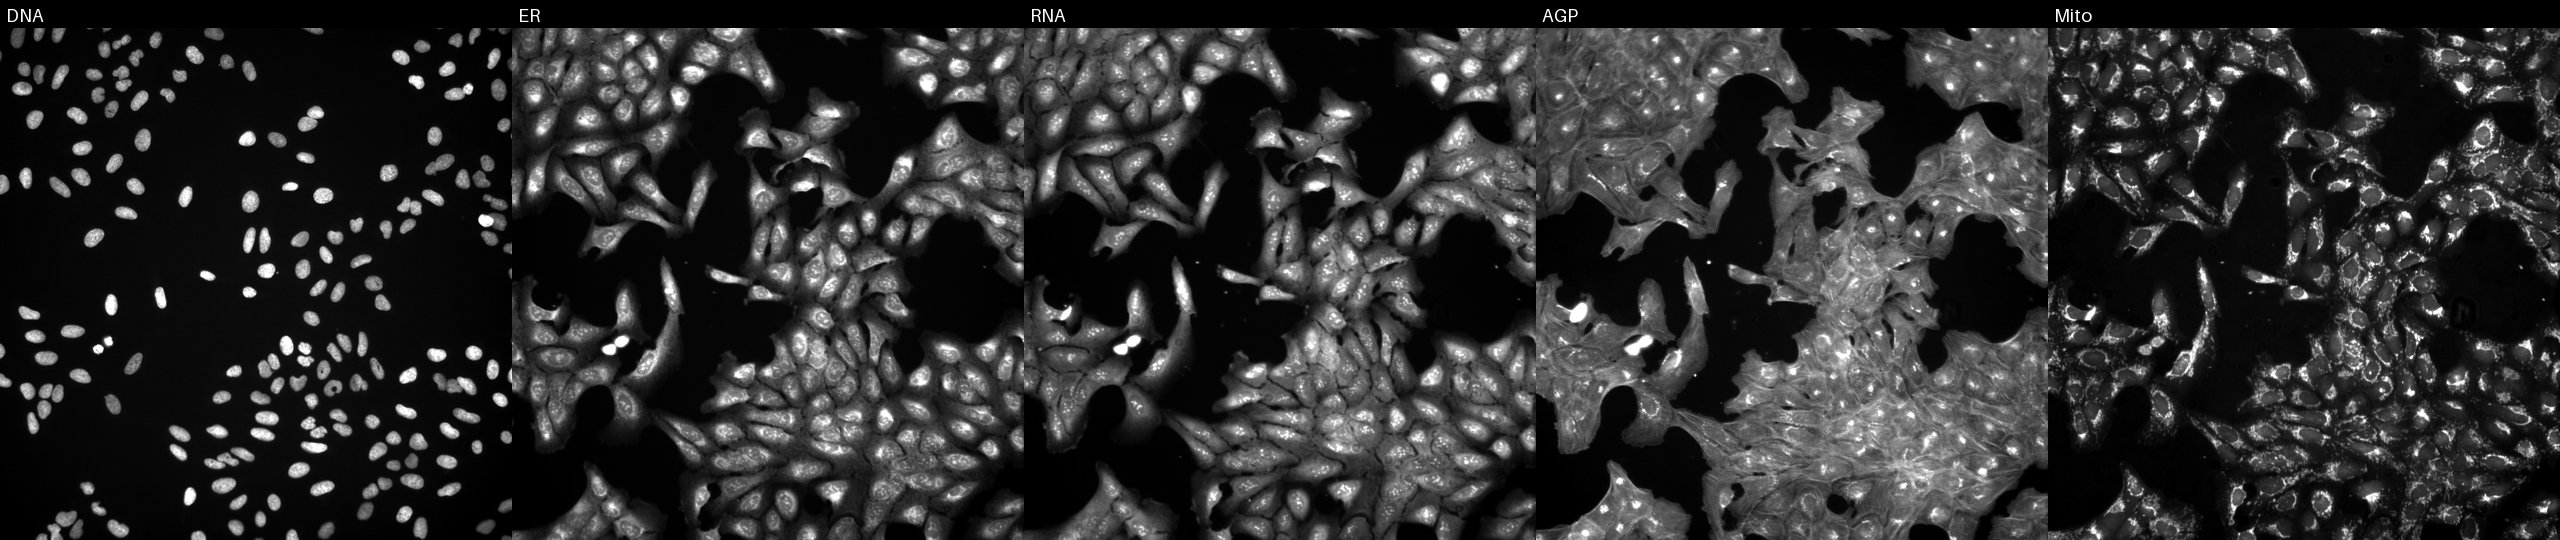
High-content fluorescence microscopy (Cell Painting). Cell line: U2OS. Perturbation: treated with a small-molecule compound. From left to right: Hoechst 33342, concanavalin A, SYTO 14, phalloidin and WGA, MitoTracker. Source 3, plate BR5867a3, well B18.